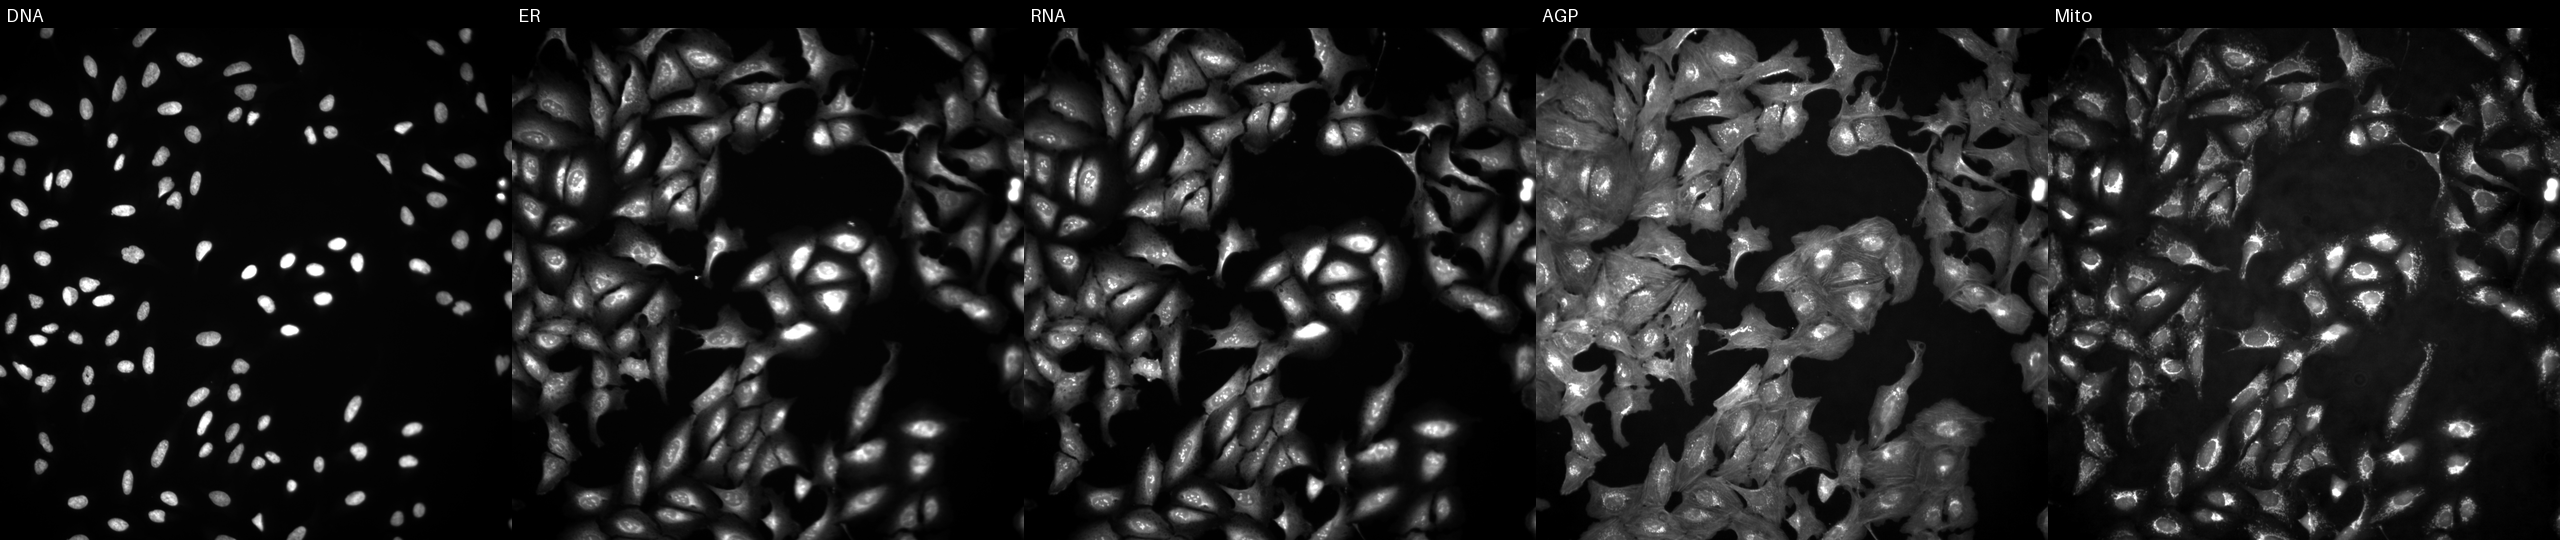
U2OS cells, Cell Painting assay, transduced with an ORF construct for ABL2. The five panels, left to right, show Hoechst 33342, concanavalin A, SYTO 14, phalloidin and WGA, MitoTracker. Each panel is percentile-stretched 16-bit fluorescence.